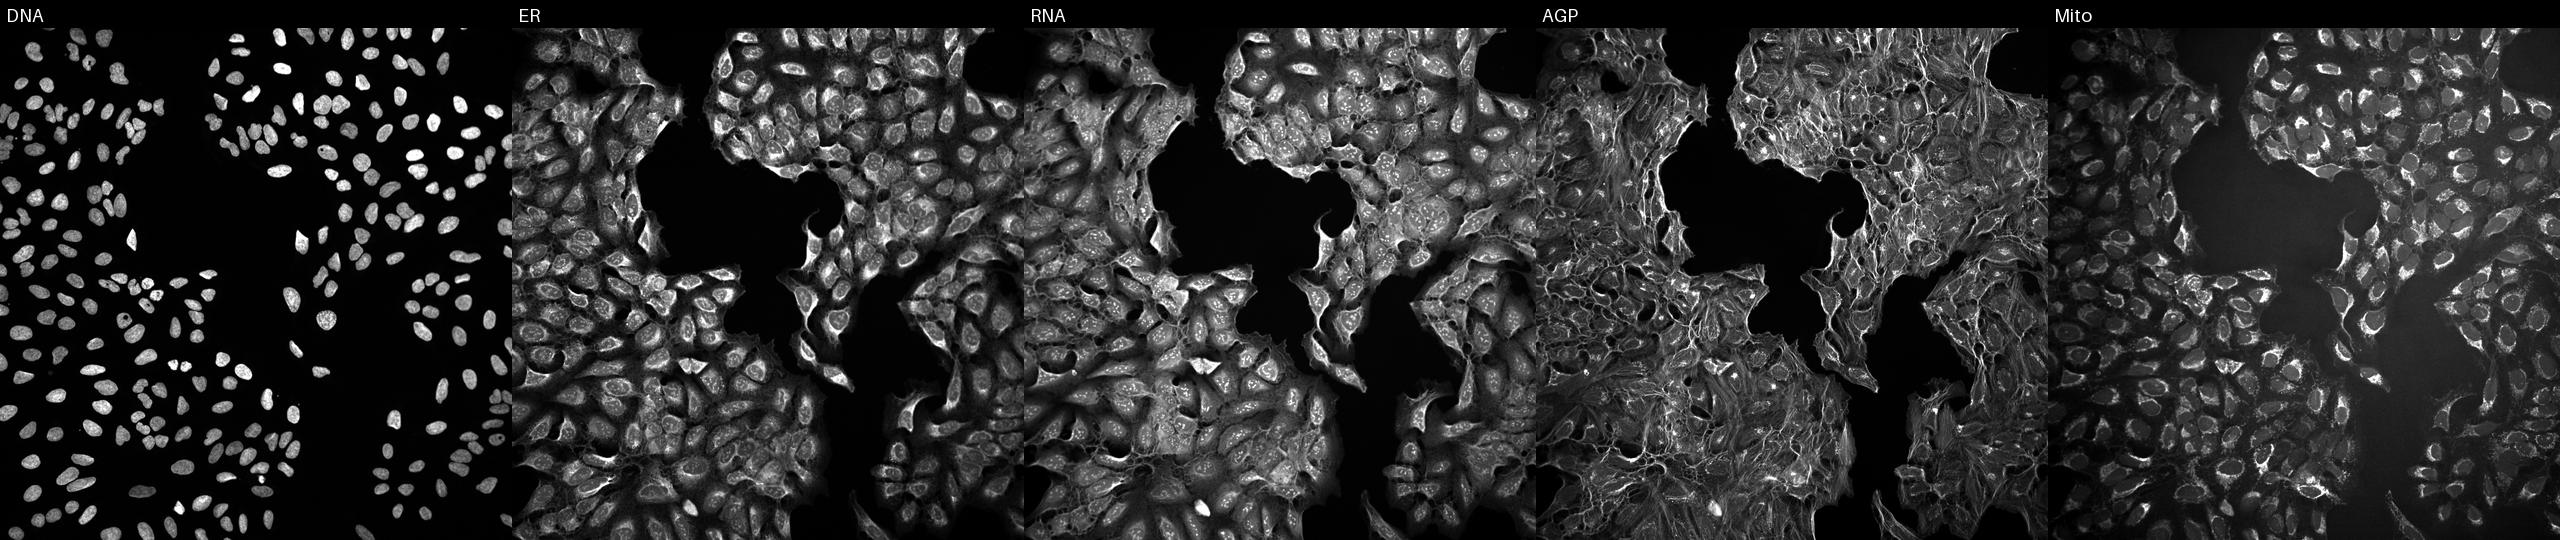
This image strip shows the five Cell Painting channels for a single field of U2OS cells untreated (empty-well control) (JUMP id JCP2022_999999). Channels (left→right): Hoechst 33342, concanavalin A, SYTO 14, phalloidin and WGA, MitoTracker.